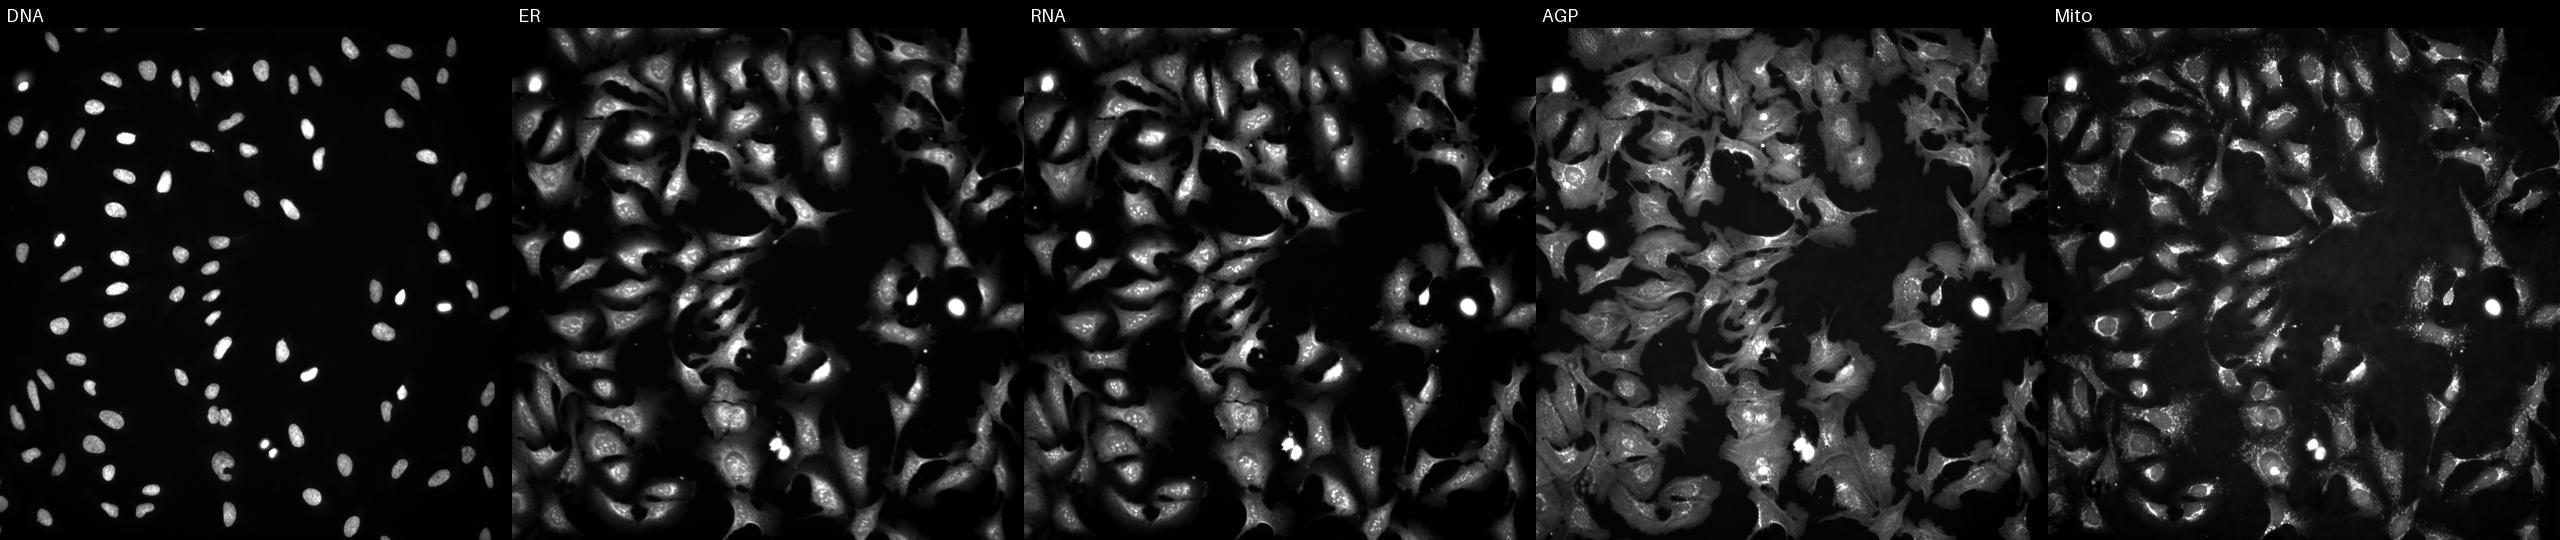
Panels show, left to right, DNA (nuclei); ER (endoplasmic reticulum); RNA (nucleoli and cytoplasmic RNA); AGP (actin cytoskeleton, Golgi, and plasma membrane); Mito (mitochondria). U2OS osteosarcoma cells with PTPN9 overexpressed (ORF). Cell Painting assay, JUMP-CP dataset. Source 4, plate BR00123945, well F16.